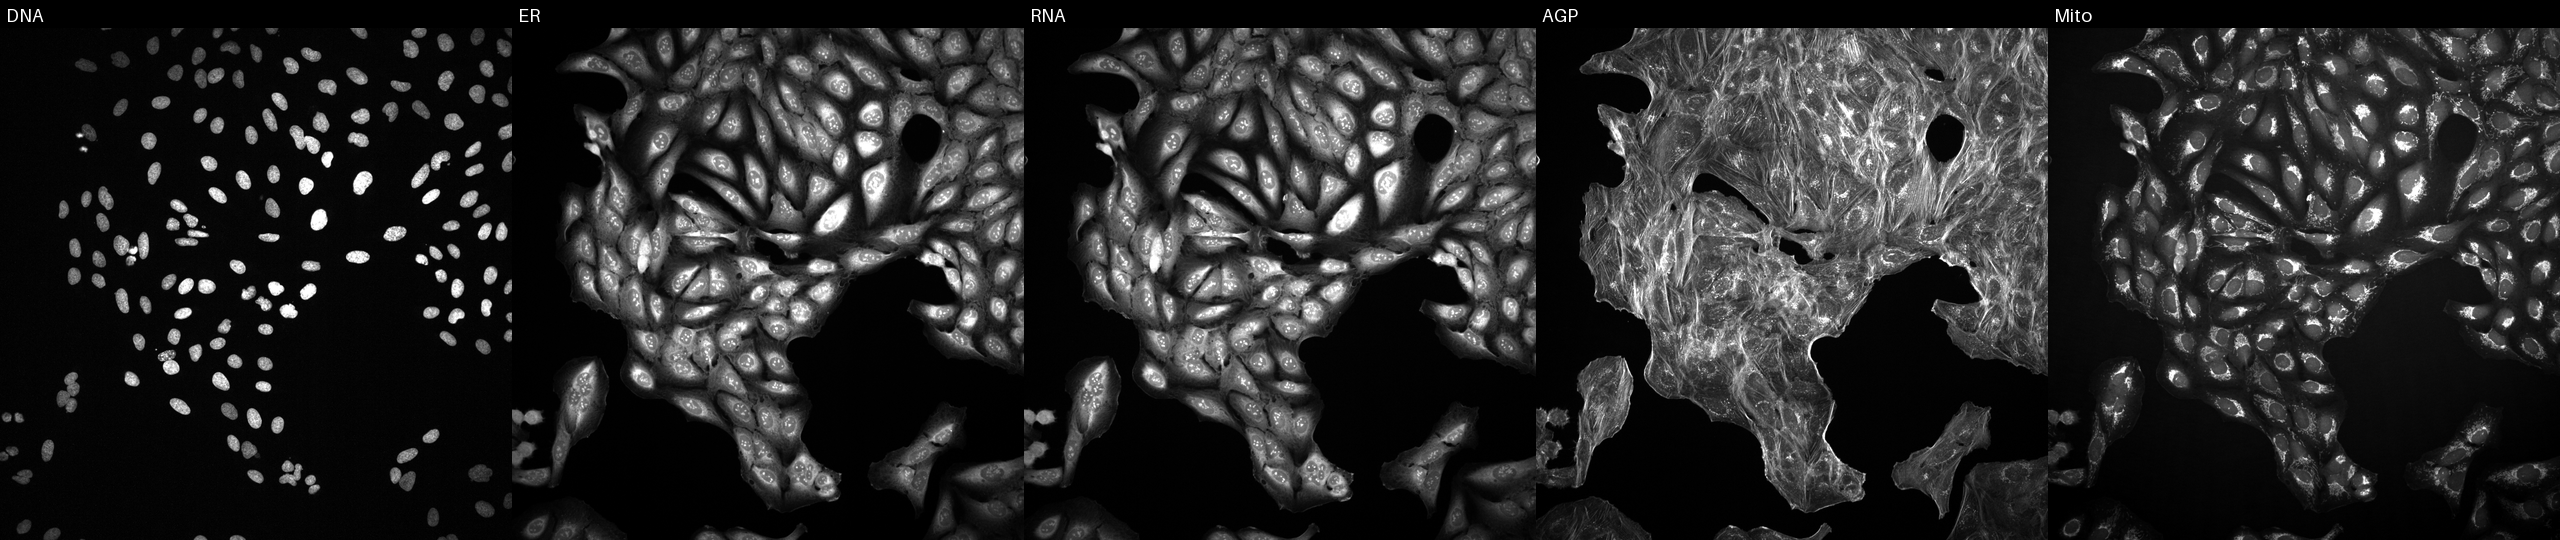
JUMP Cell Painting — TARGET2 plate. U2OS cells treated with DMSO vehicle only (negative control) (JUMP id JCP2022_033924). The five panels, left to right, show DNA (nuclei); ER (endoplasmic reticulum); RNA (nucleoli and cytoplasmic RNA); AGP (actin cytoskeleton, Golgi, and plasma membrane); Mito (mitochondria). Source 2, plate 1053597936, well F13.